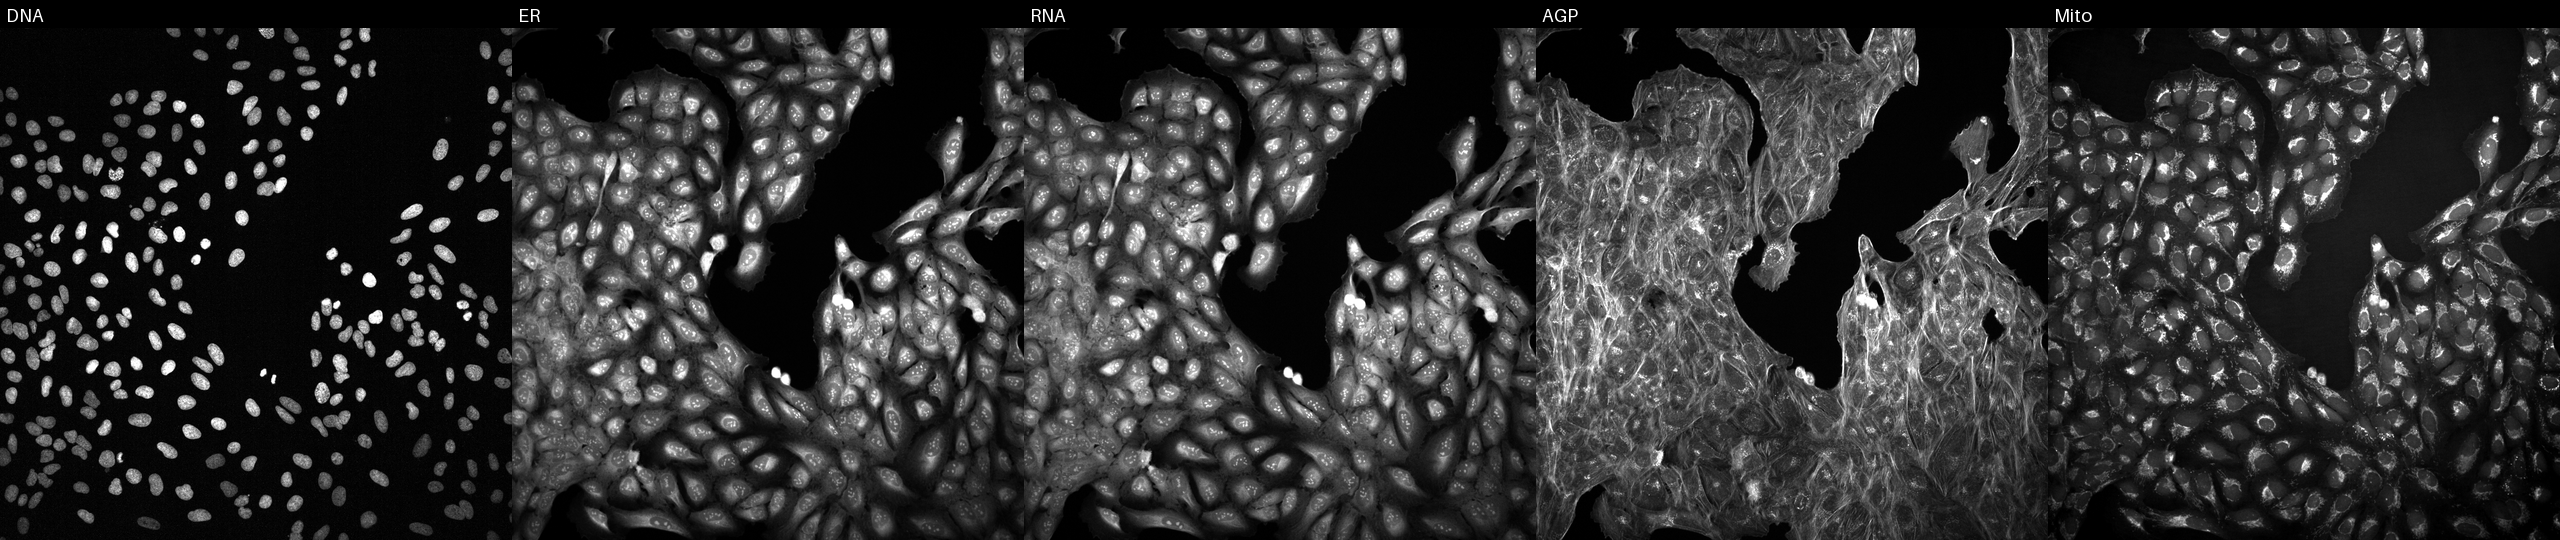
JUMP Cell Painting — TARGET2 plate. U2OS cells treated with a small-molecule compound (JUMP id JCP2022_067426). Panels show, left to right, DNA (nuclei); ER (endoplasmic reticulum); RNA (nucleoli and cytoplasmic RNA); AGP (actin cytoskeleton, Golgi, and plasma membrane); Mito (mitochondria).